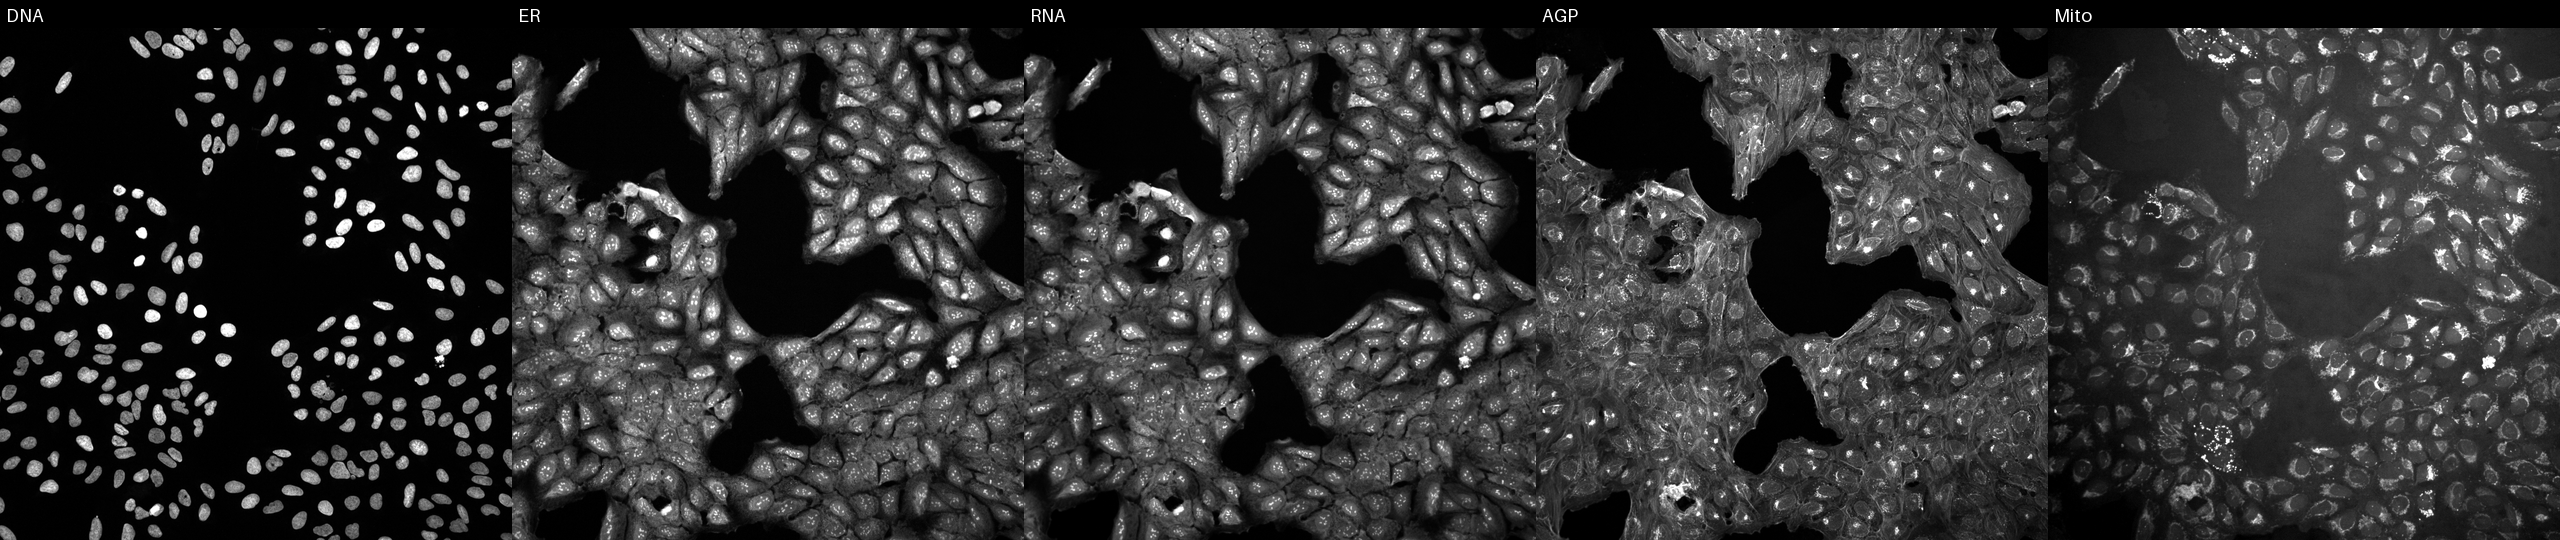
Five-channel Cell Painting image of U2OS cells exposed to a small-molecule compound (InChIKey GHKSLKXNNLUVOX-UHFFFAOYSA-N). Channels (left→right): DNA (nuclei); ER (endoplasmic reticulum); RNA (nucleoli and cytoplasmic RNA); AGP (actin cytoskeleton, Golgi, and plasma membrane); Mito (mitochondria).